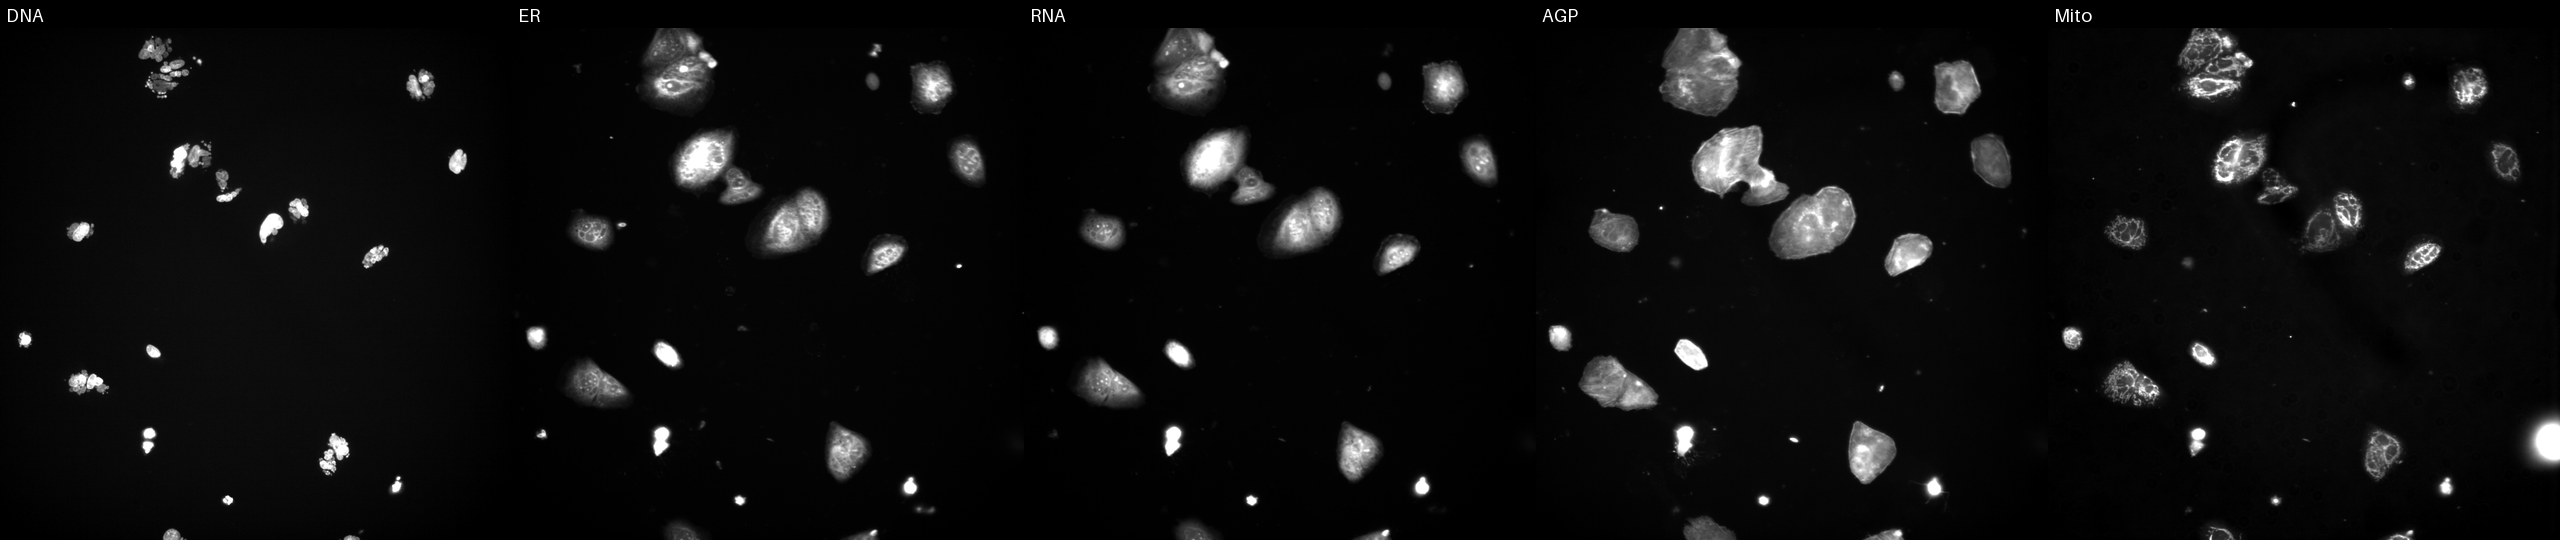
JUMP Cell Painting — TARGET2 plate. U2OS cells treated with a small-molecule compound (InChIKey FABUFPQFXZVHFB-UHFFFAOYSA-N). The five panels, left to right, show DNA (nuclei); ER (endoplasmic reticulum); RNA (nucleoli and cytoplasmic RNA); AGP (actin cytoskeleton, Golgi, and plasma membrane); Mito (mitochondria). Source 3, plate JCPQC053, well K22.